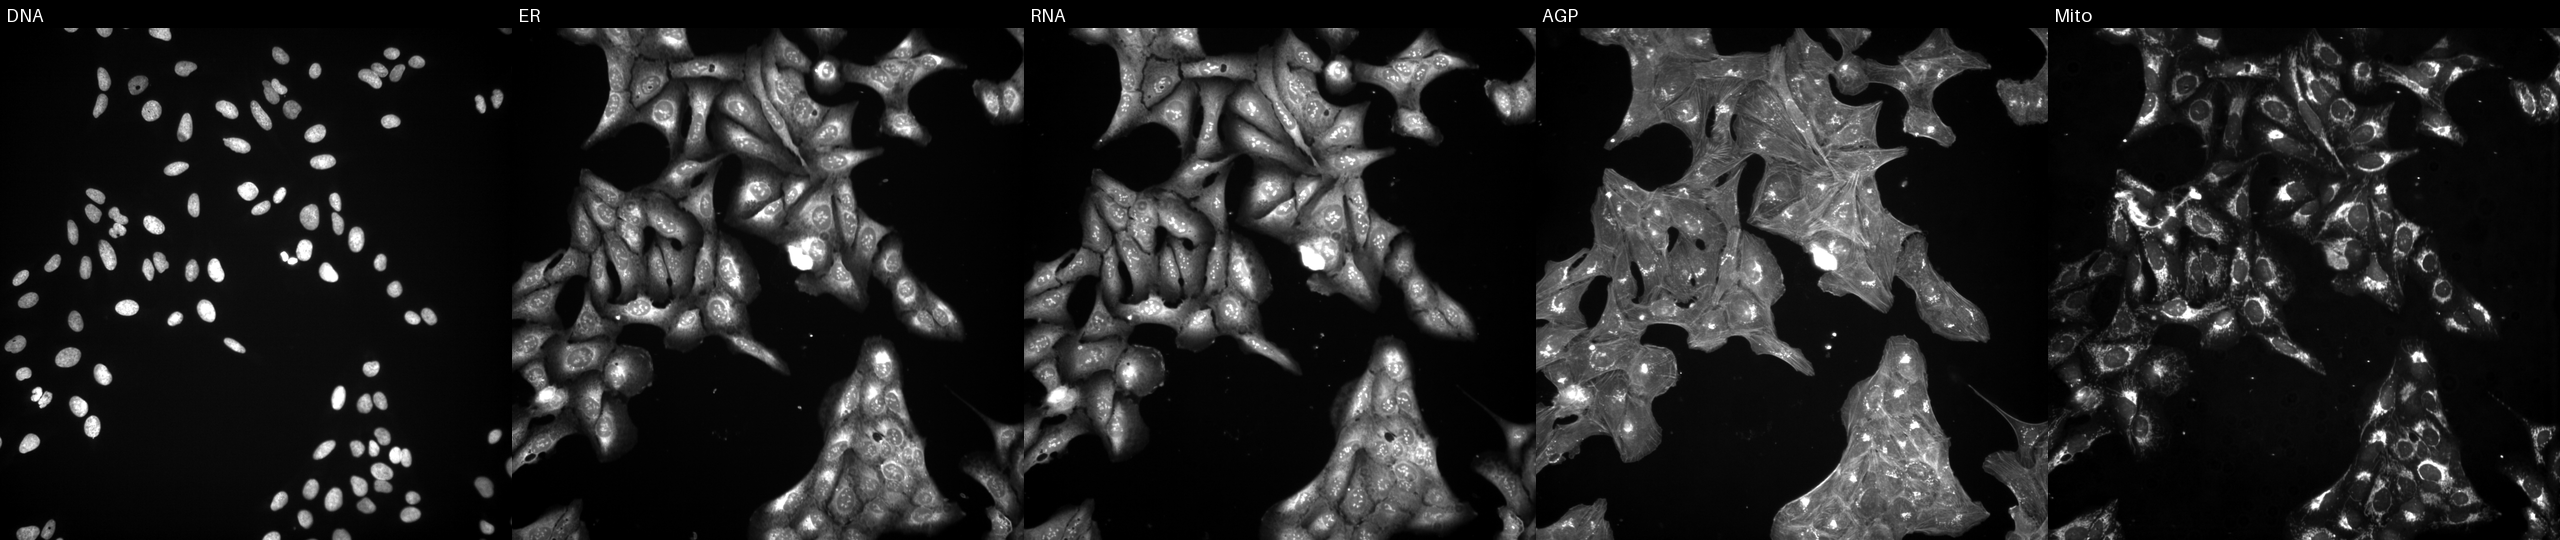
The five panels, left to right, show DNA, ER, RNA, AGP, and Mito. U2OS osteosarcoma cells treated with a small-molecule compound (InChIKey HUXYBQXJVXOMKX-UHFFFAOYSA-N). Cell Painting assay, JUMP-CP dataset.